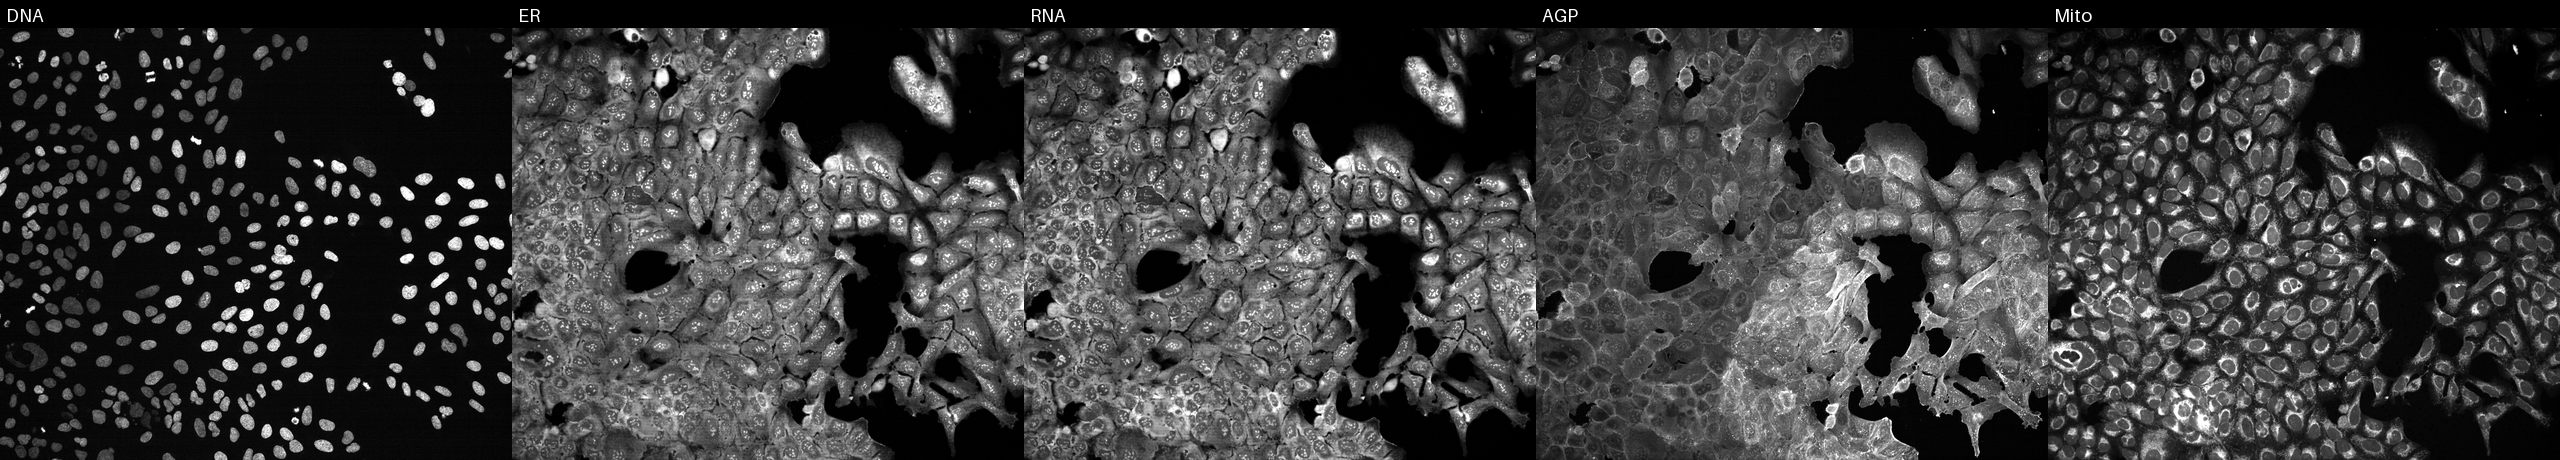
High-content fluorescence microscopy (Cell Painting). Cell line: U2OS. Perturbation: CRISPR-edited to disrupt CAPN6. From left to right: DNA, ER, RNA, AGP, and Mito.